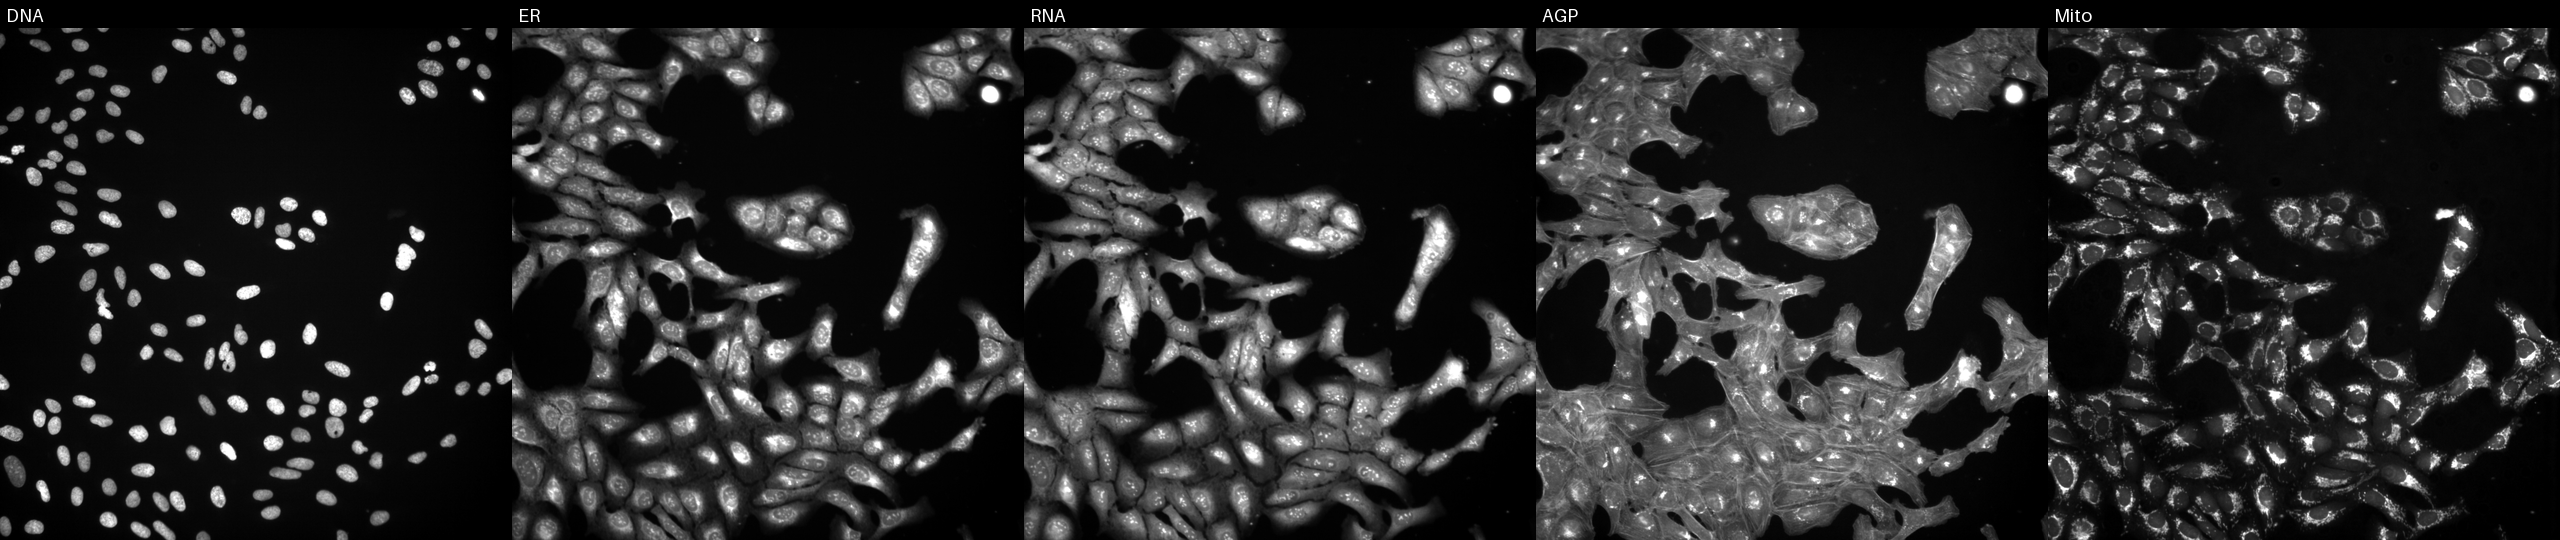
This image strip shows the five Cell Painting channels for a single field of U2OS cells treated with a small-molecule compound (InChIKey ALODNIGTJKDXAD-UHFFFAOYSA-N) [SMILES: CCn1nc(C(=O)OCC(=O)c2ccc3c(c2)NC(=O)CO3)c2ccccc2c1=O] (JUMP id JCP2022_002209). The five panels, left to right, show DNA, ER, RNA, AGP, and Mito.